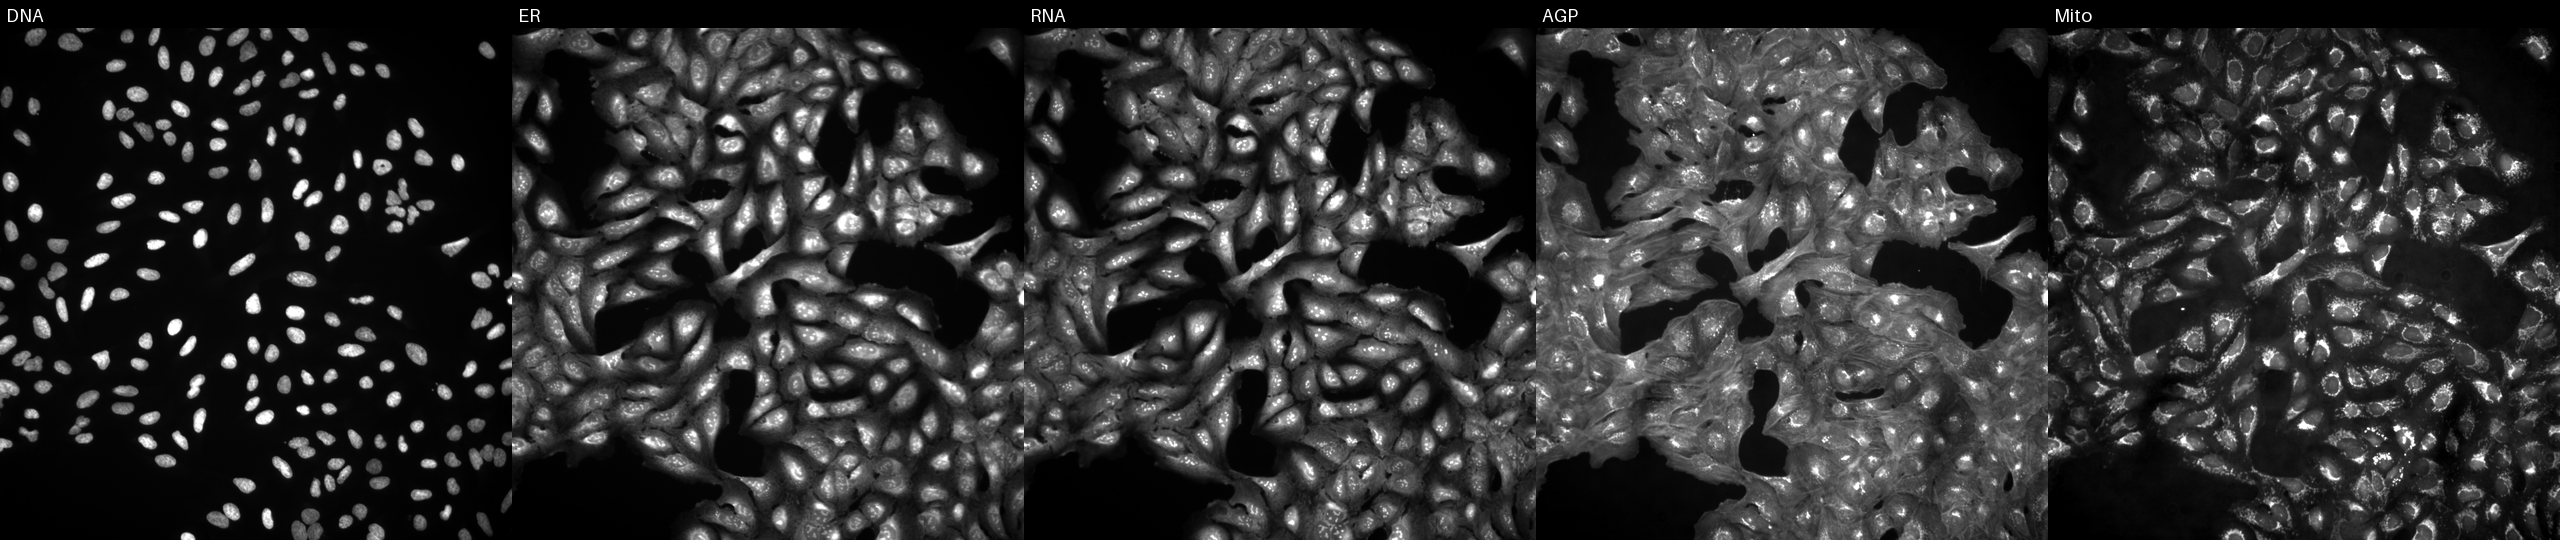
This image strip shows the five Cell Painting channels for a single field of U2OS cells untreated (empty-well control) (JUMP id JCP2022_999999). From left to right: DNA (nuclei); ER (endoplasmic reticulum); RNA (nucleoli and cytoplasmic RNA); AGP (actin cytoskeleton, Golgi, and plasma membrane); Mito (mitochondria).